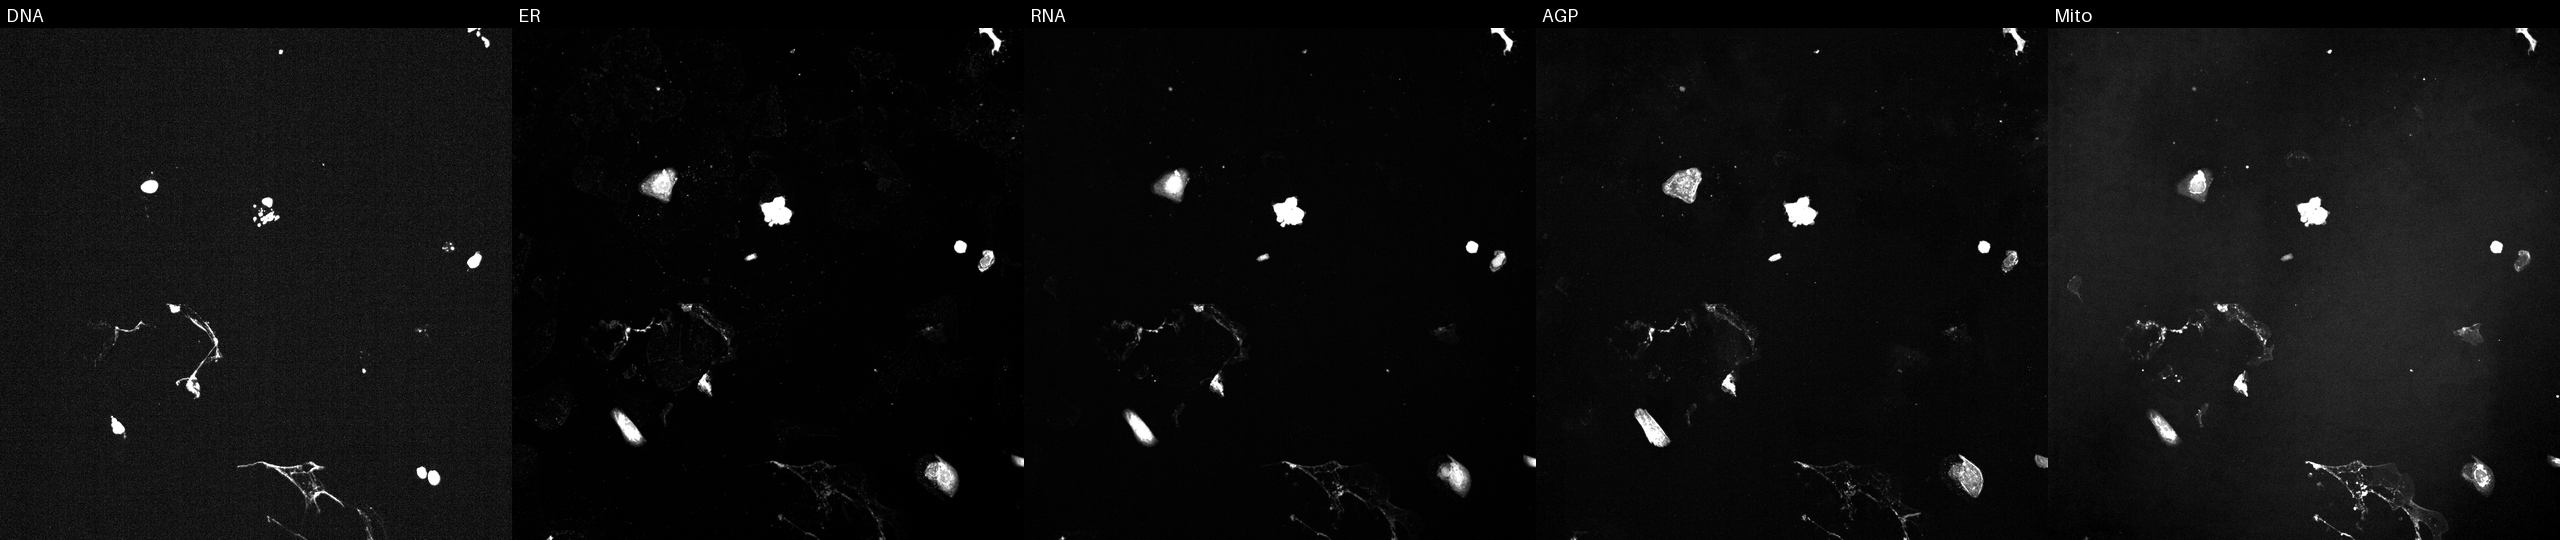
JUMP Cell Painting — TARGET2 plate. U2OS cells exposed to a small-molecule compound (InChIKey WSMQUUGTQYPVPD-UHFFFAOYSA-N). The five panels, left to right, show Hoechst 33342, concanavalin A, SYTO 14, phalloidin and WGA, MitoTracker.